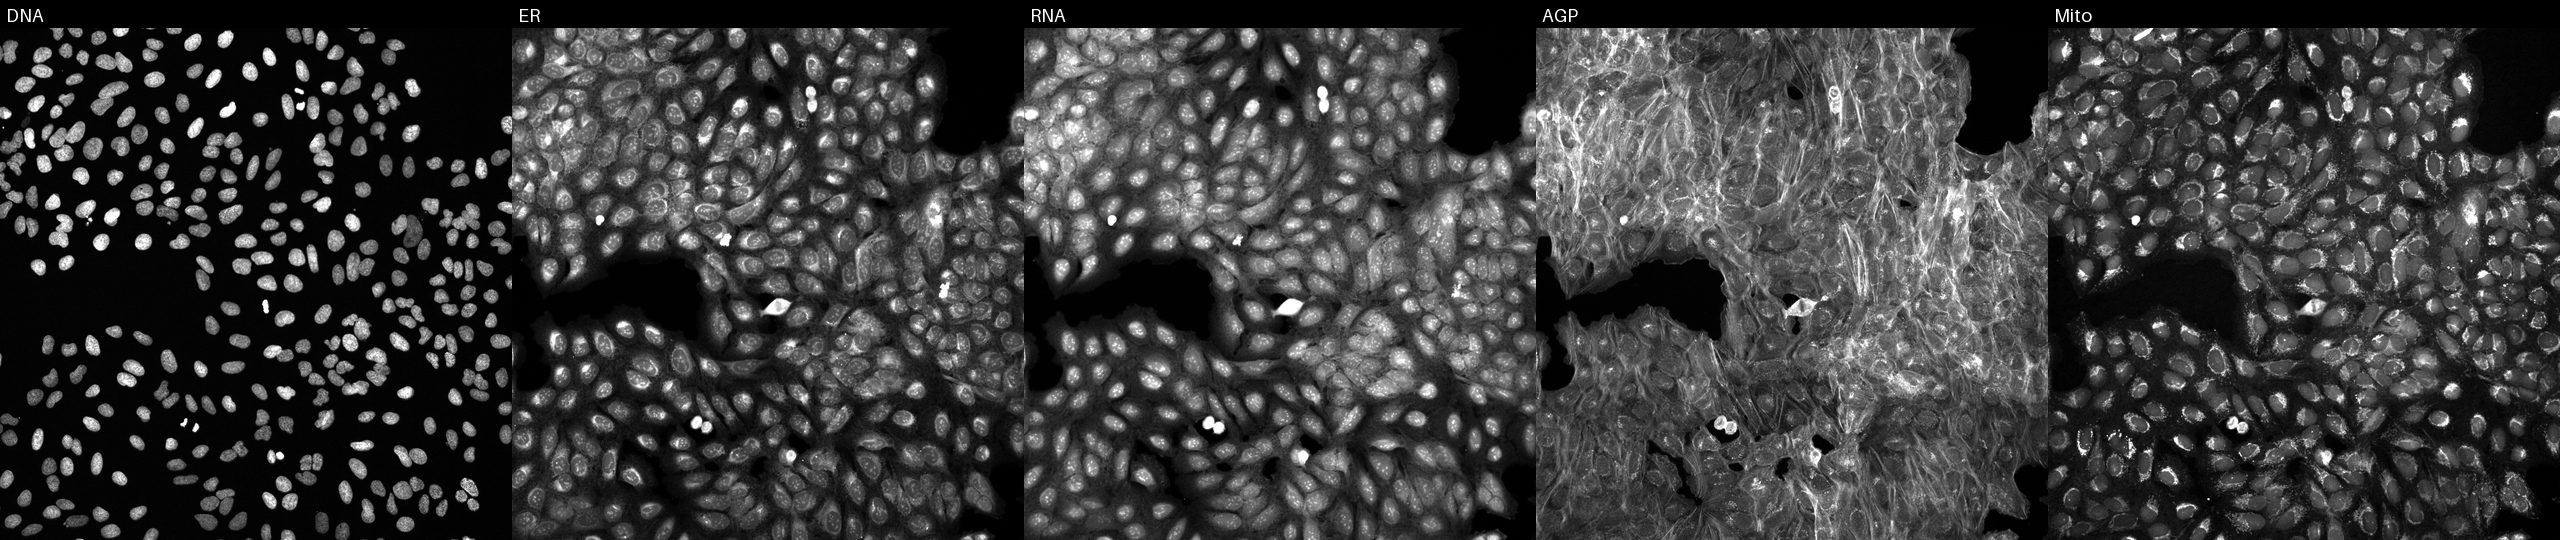
Five-channel Cell Painting image of U2OS cells perturbed with a small-molecule compound [SMILES: C=C(C)C1C2OC(=O)C1C1(O)CC3OC34C(=O)OC2C14C]. Channels (left→right): DNA (nuclei); ER (endoplasmic reticulum); RNA (nucleoli and cytoplasmic RNA); AGP (actin cytoskeleton, Golgi, and plasma membrane); Mito (mitochondria). Source 6, plate 110000294901, well C05.